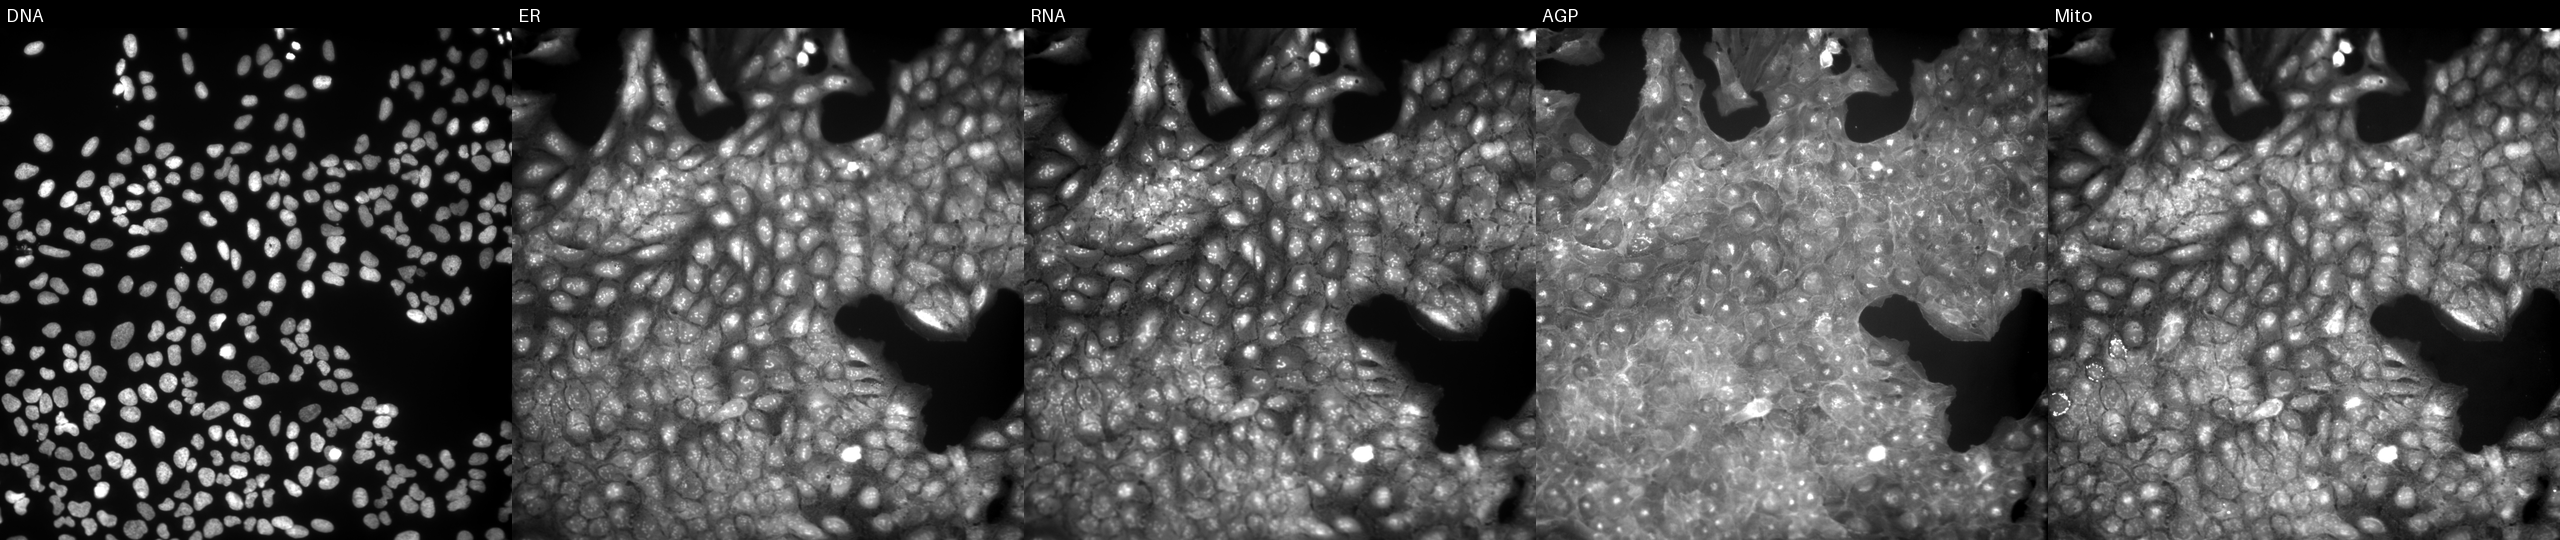
High-content fluorescence microscopy (Cell Painting). Cell line: U2OS. Perturbation: exposed to a small-molecule compound (InChIKey NTVPZEBRADKNLL-UHFFFAOYSA-N). The five panels, left to right, show DNA (nuclei); ER (endoplasmic reticulum); RNA (nucleoli and cytoplasmic RNA); AGP (actin cytoskeleton, Golgi, and plasma membrane); Mito (mitochondria). Source 9, plate GR00003381, well AC18.